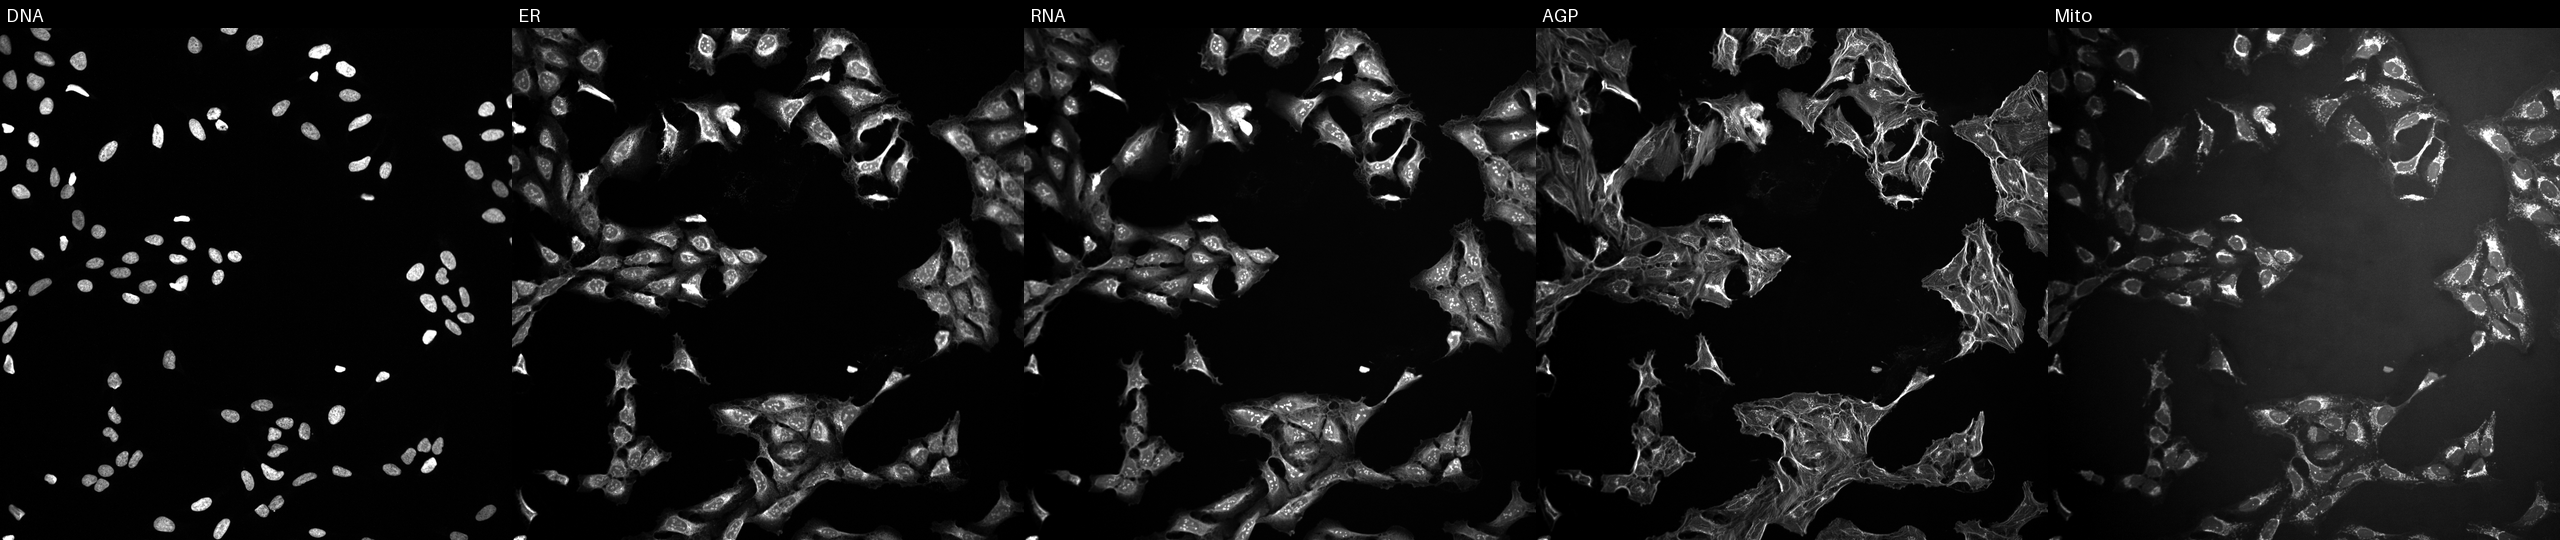
High-content fluorescence microscopy (Cell Painting). Cell line: U2OS. Perturbation: perturbed with a small-molecule compound (InChIKey LPGBXHWIQNZEJB-UHFFFAOYSA-N) (JUMP id JCP2022_050873). From left to right: DNA (nuclei); ER (endoplasmic reticulum); RNA (nucleoli and cytoplasmic RNA); AGP (actin cytoskeleton, Golgi, and plasma membrane); Mito (mitochondria). Source 10, plate Dest210727-153003, well J21.